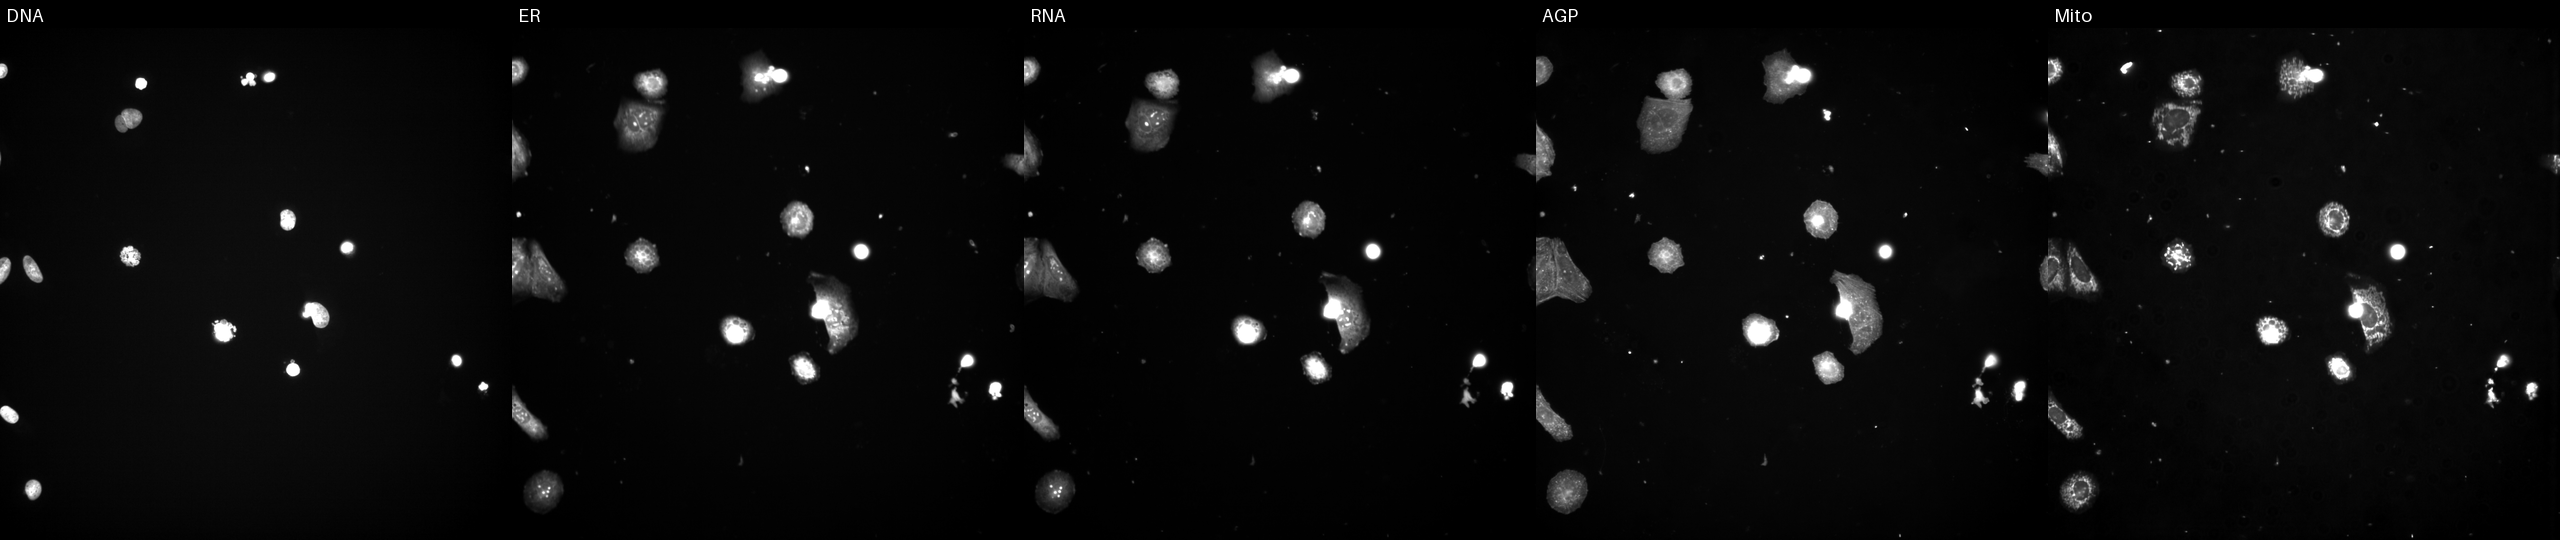
The five panels, left to right, show DNA (nuclei); ER (endoplasmic reticulum); RNA (nucleoli and cytoplasmic RNA); AGP (actin cytoskeleton, Golgi, and plasma membrane); Mito (mitochondria). U2OS osteosarcoma cells exposed to a small-molecule compound (InChIKey MTJHLONVHHPNSI-UHFFFAOYSA-N) [SMILES: CCCC(N=c1[nH]c(-c2ccc(NC(=O)NCC)c(OC)c2)ncc1C)c1cccnc1] (JUMP id JCP2022_056401). Cell Painting assay, JUMP-CP dataset. Source 3, plate JCPQC052, well M15.